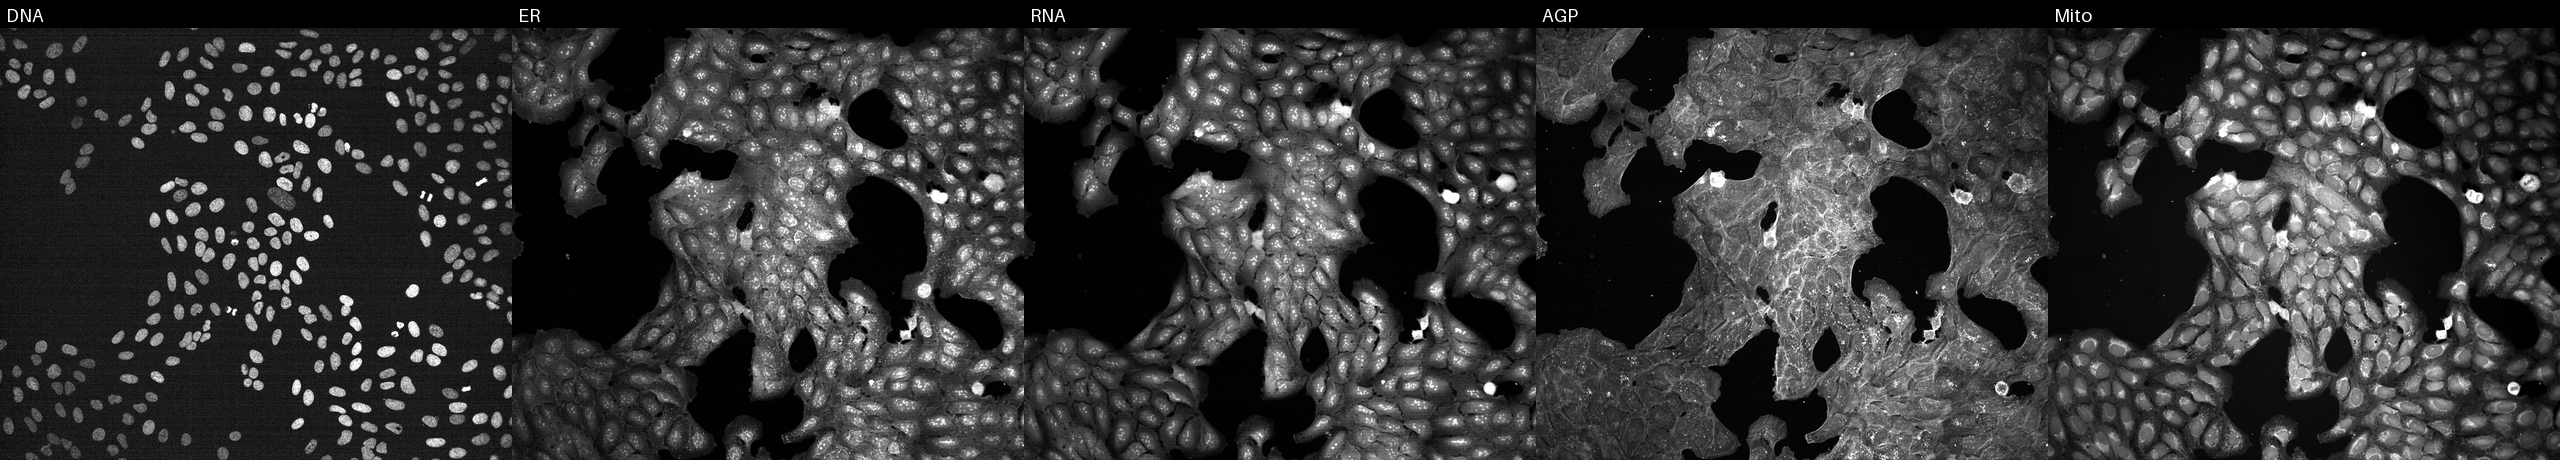
High-content fluorescence microscopy (Cell Painting). Cell line: U2OS. Perturbation: treated with a small-molecule compound (InChIKey BYBLEWFAAKGYCD-UHFFFAOYSA-N) (JUMP id JCP2022_009419). From left to right: Hoechst 33342, concanavalin A, SYTO 14, phalloidin and WGA, MitoTracker. Source 7, plate CP1-SC1-25, well O03.